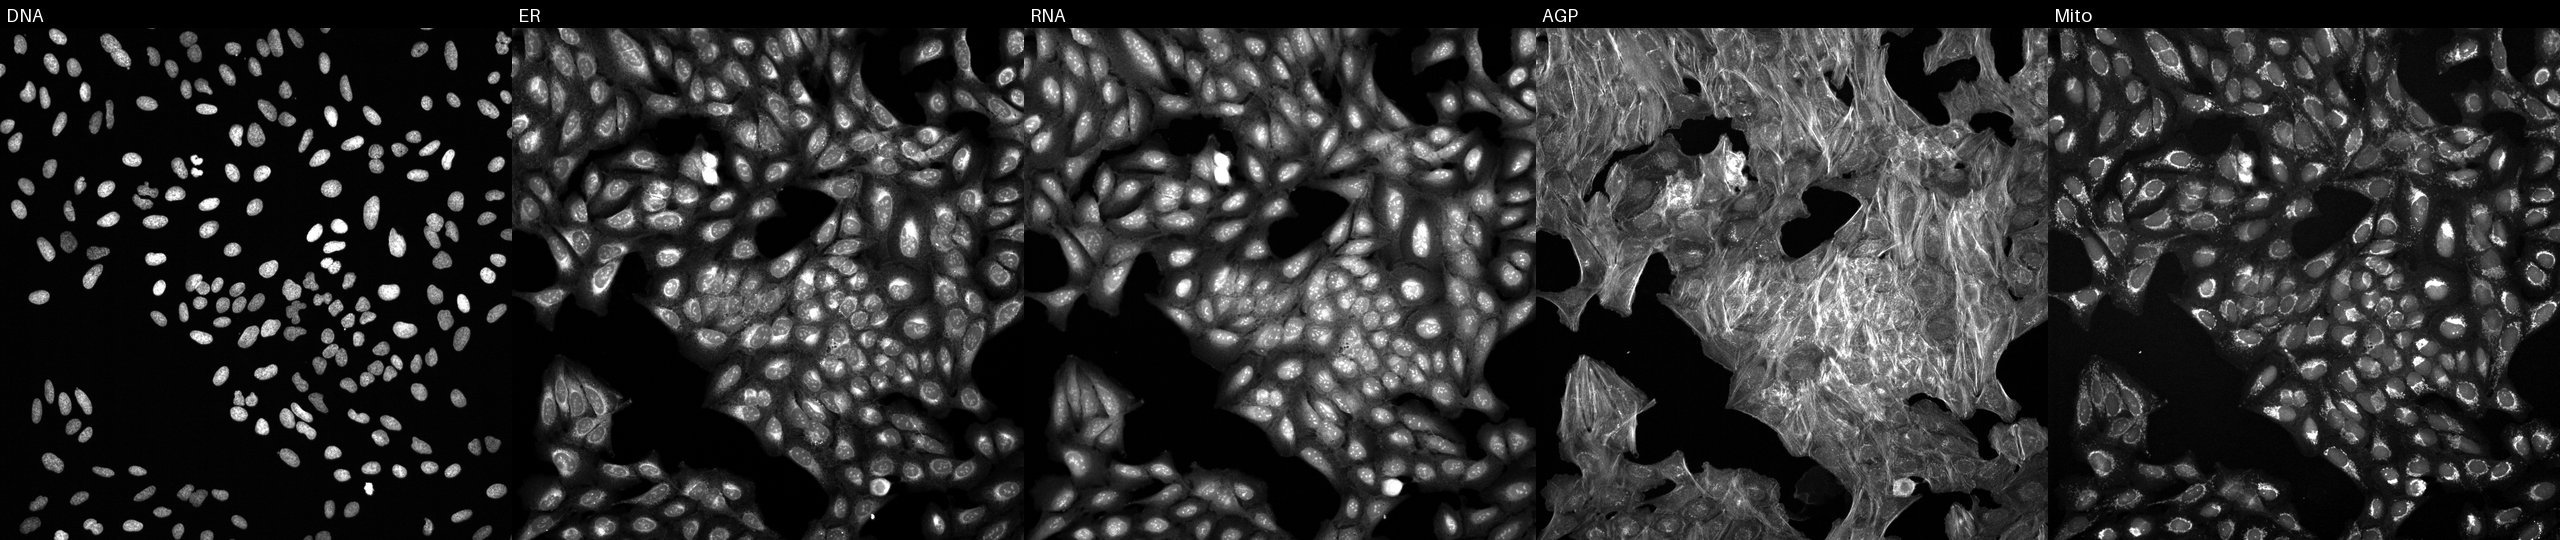
The five panels, left to right, show DNA (nuclei); ER (endoplasmic reticulum); RNA (nucleoli and cytoplasmic RNA); AGP (actin cytoskeleton, Golgi, and plasma membrane); Mito (mitochondria). U2OS osteosarcoma cells exposed to a small-molecule compound (JUMP id JCP2022_015369). Cell Painting assay, JUMP-CP dataset.